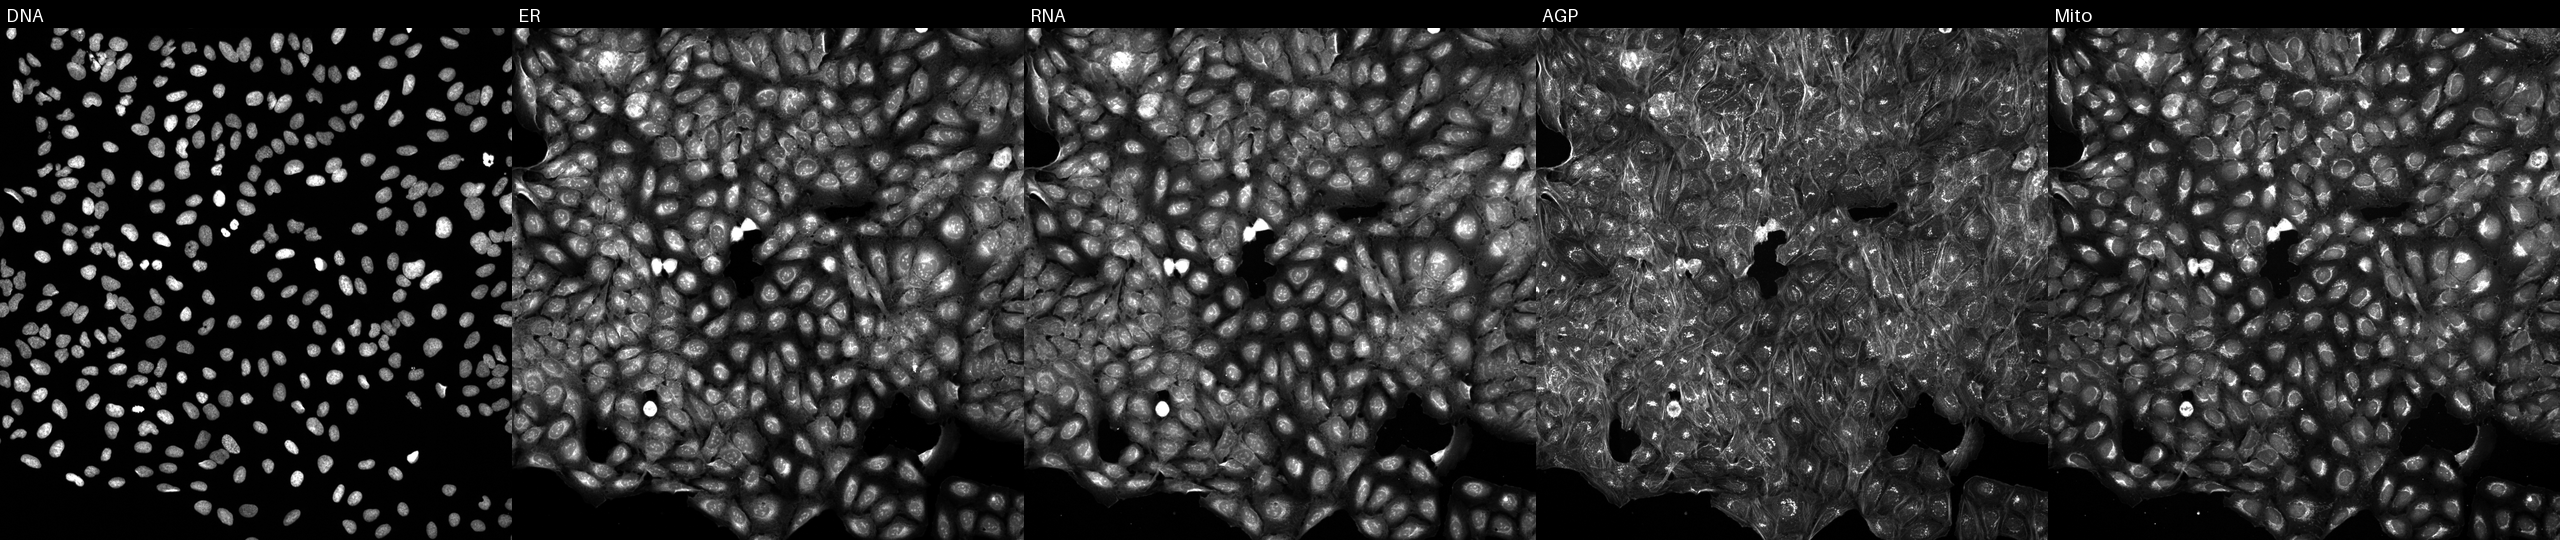
Panels show, left to right, Hoechst 33342, concanavalin A, SYTO 14, phalloidin and WGA, MitoTracker. U2OS osteosarcoma cells perturbed with a small-molecule compound (InChIKey WEJYMRYTKCZDCX-UHFFFAOYSA-N) (JUMP id JCP2022_098210). Cell Painting assay, JUMP-CP dataset.